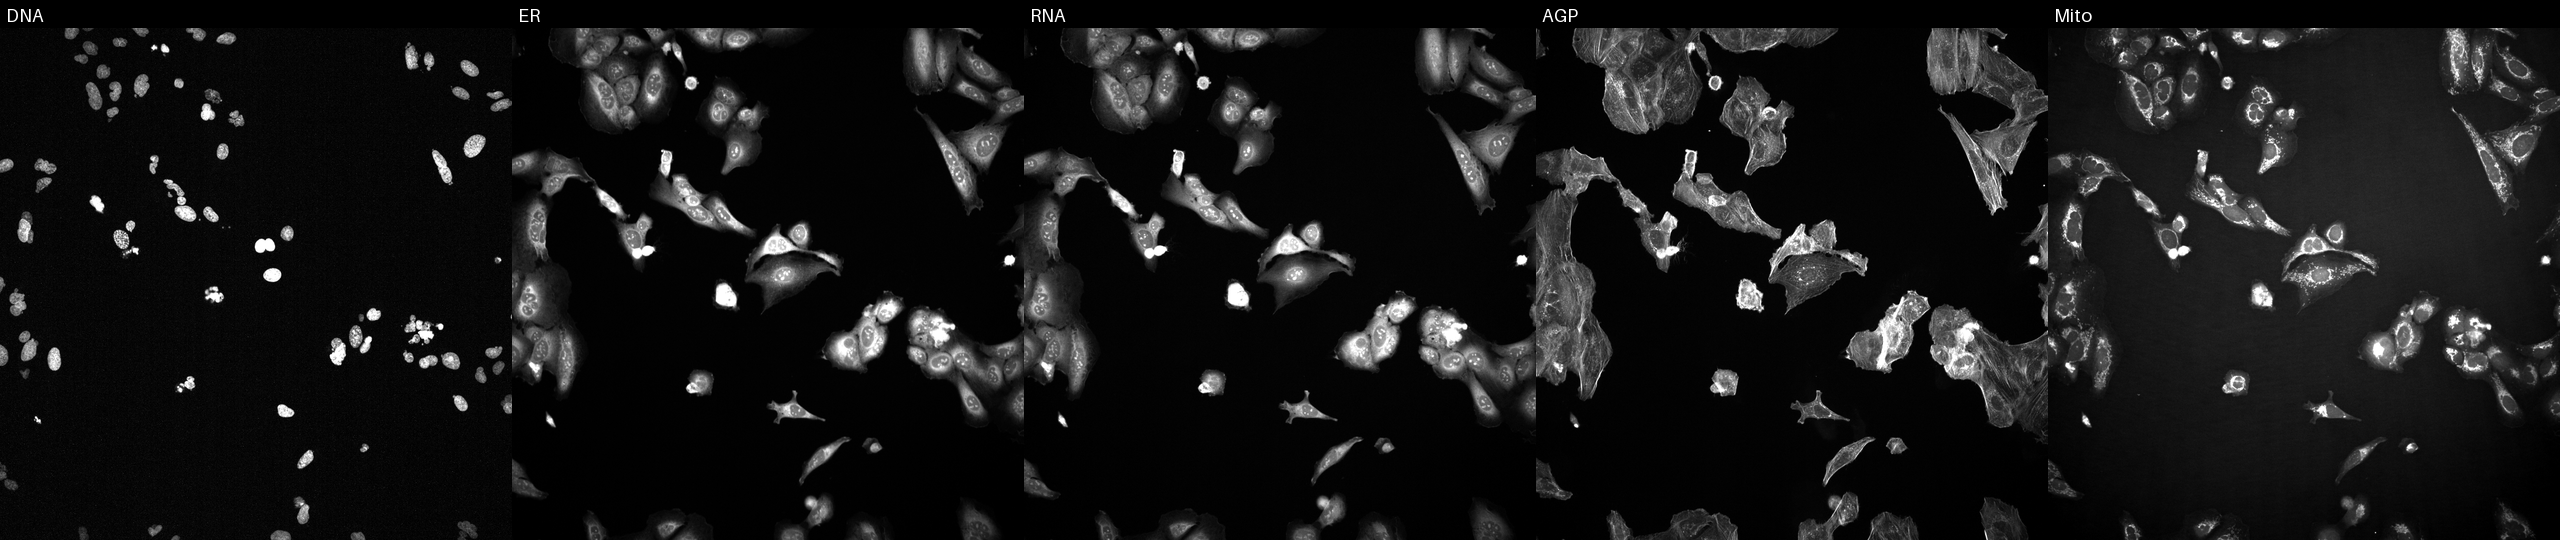
JUMP Cell Painting — TARGET2 plate. U2OS cells perturbed with a small-molecule compound (InChIKey HSTZMXCBWJGKHG-UHFFFAOYSA-N). From left to right: DNA, ER, RNA, AGP, and Mito. Source 2, plate 1053600674, well J15.